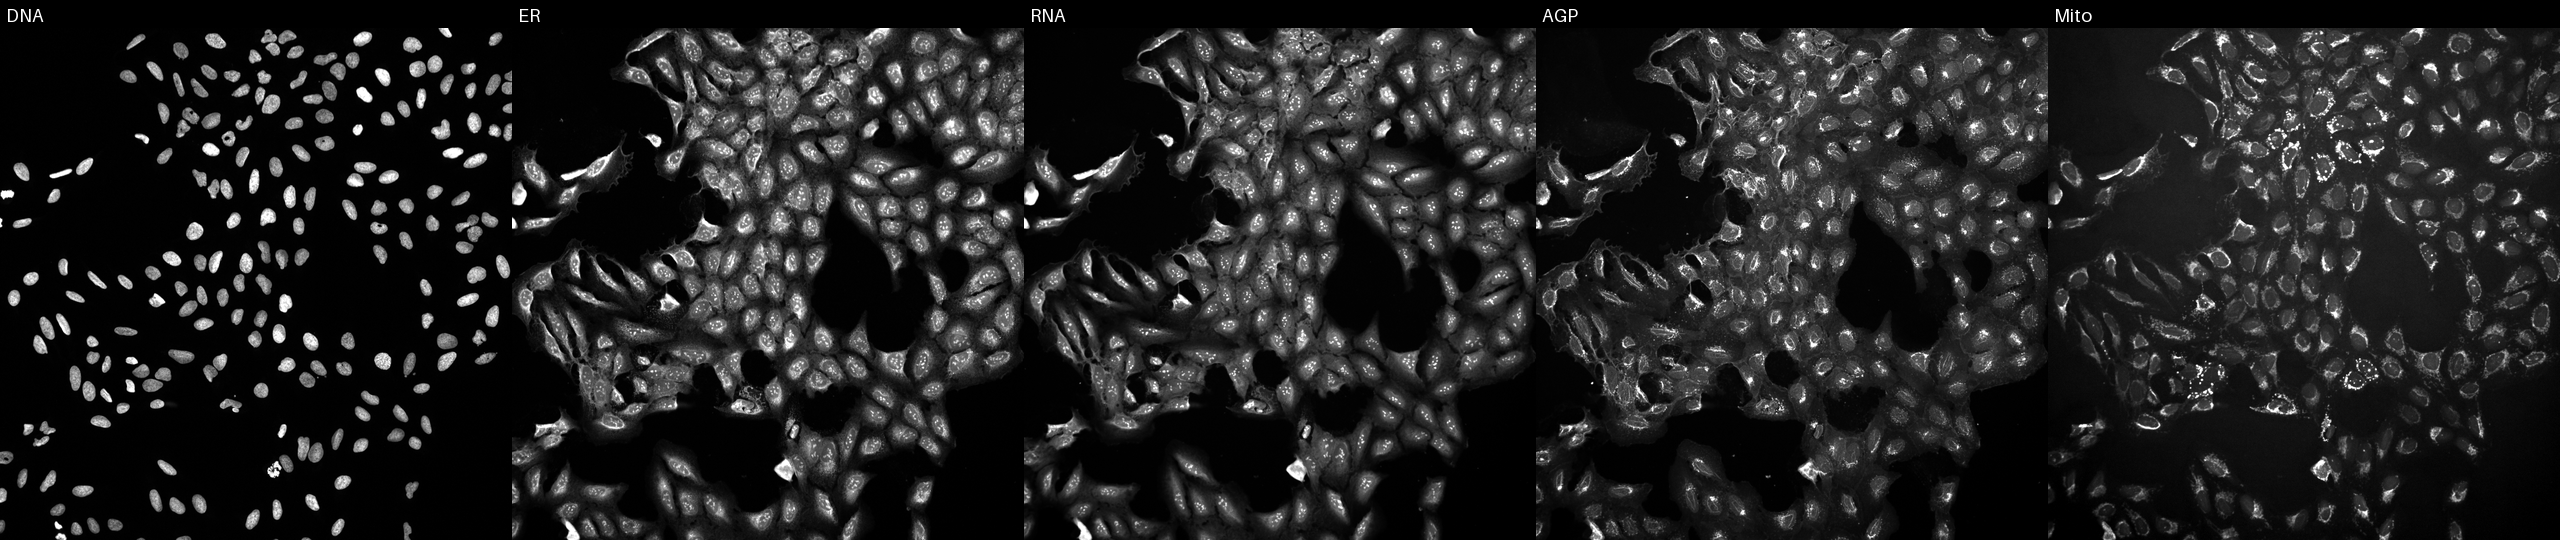
From left to right: DNA, ER, RNA, AGP, and Mito. U2OS osteosarcoma cells treated with DMSO vehicle only (negative control) (JUMP id JCP2022_033924). Cell Painting assay, JUMP-CP dataset. Source 10, plate Dest210803-153958, well F05.